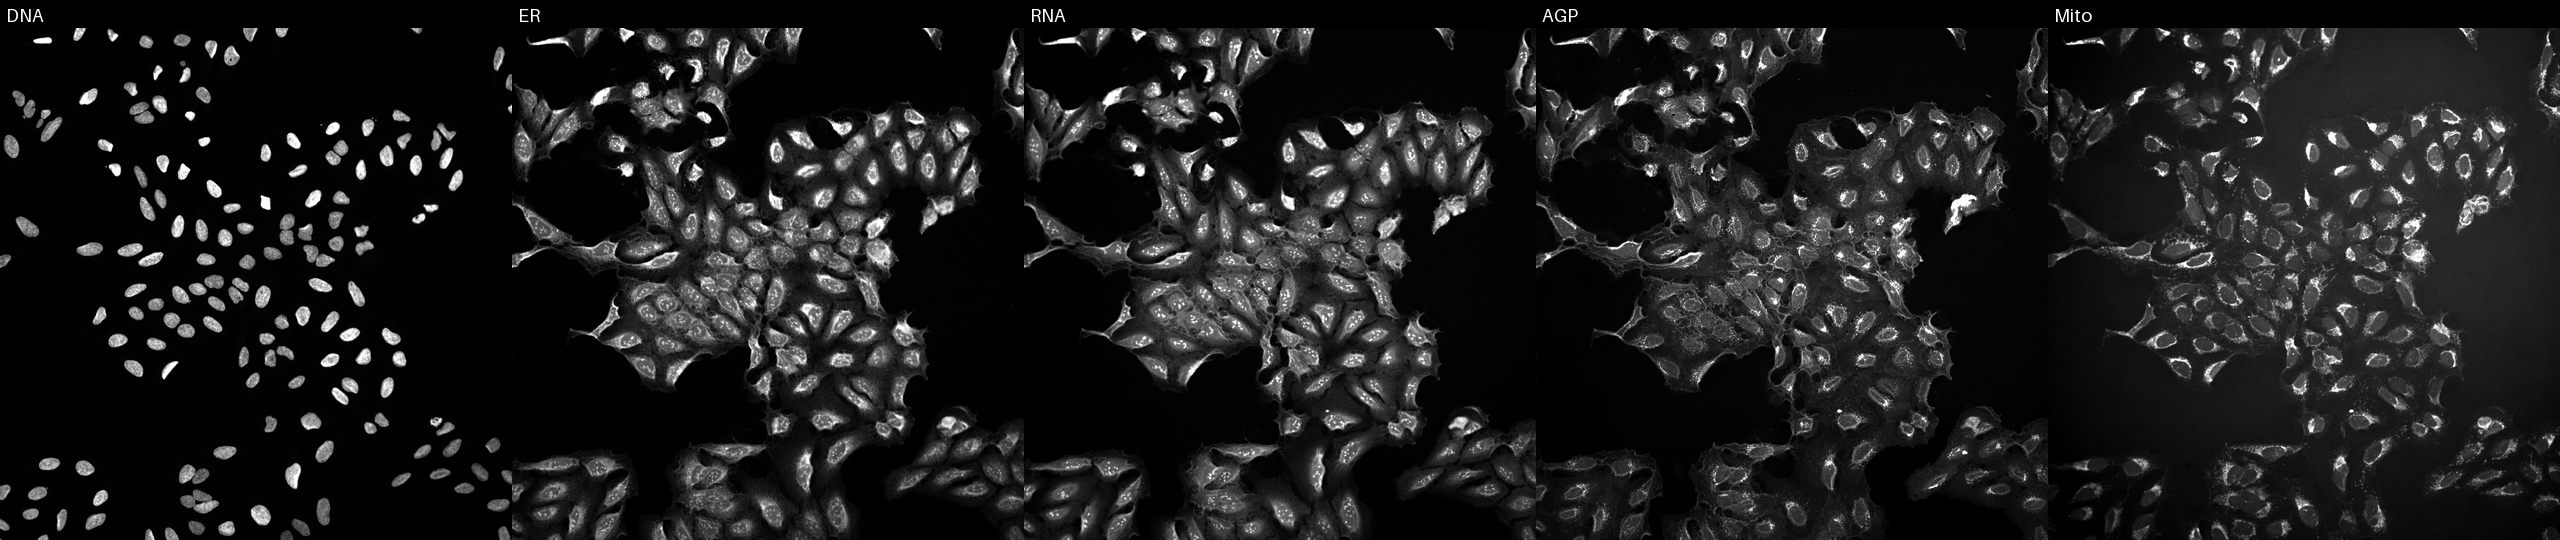
High-content fluorescence microscopy (Cell Painting). Cell line: U2OS. Perturbation: treated with DMSO vehicle only (negative control) (JUMP id JCP2022_033924). Channels (left→right): Hoechst 33342, concanavalin A, SYTO 14, phalloidin and WGA, MitoTracker.